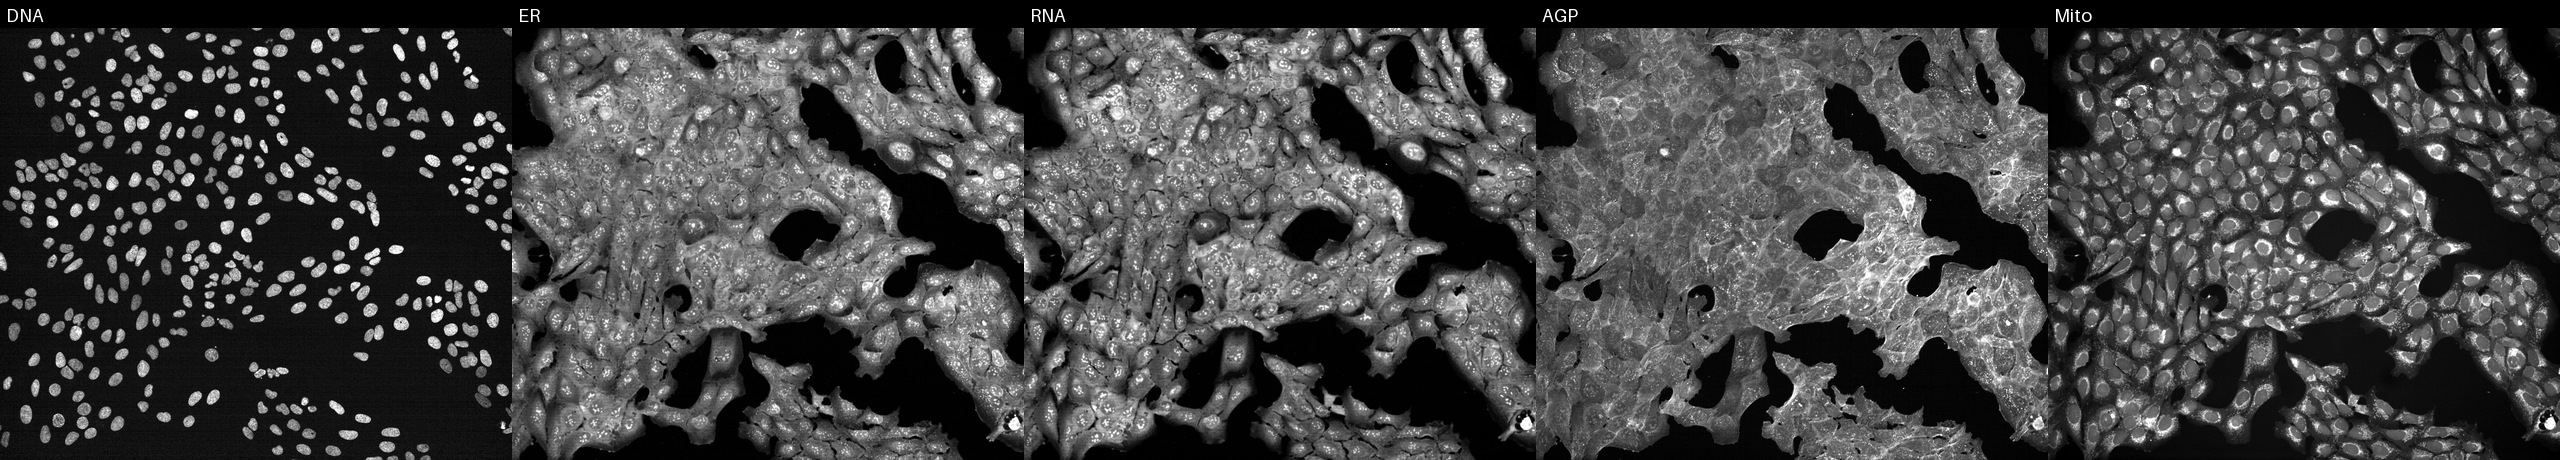
Five-channel Cell Painting image of U2OS cells perturbed with a small-molecule compound. Channels (left→right): DNA (nuclei); ER (endoplasmic reticulum); RNA (nucleoli and cytoplasmic RNA); AGP (actin cytoskeleton, Golgi, and plasma membrane); Mito (mitochondria).